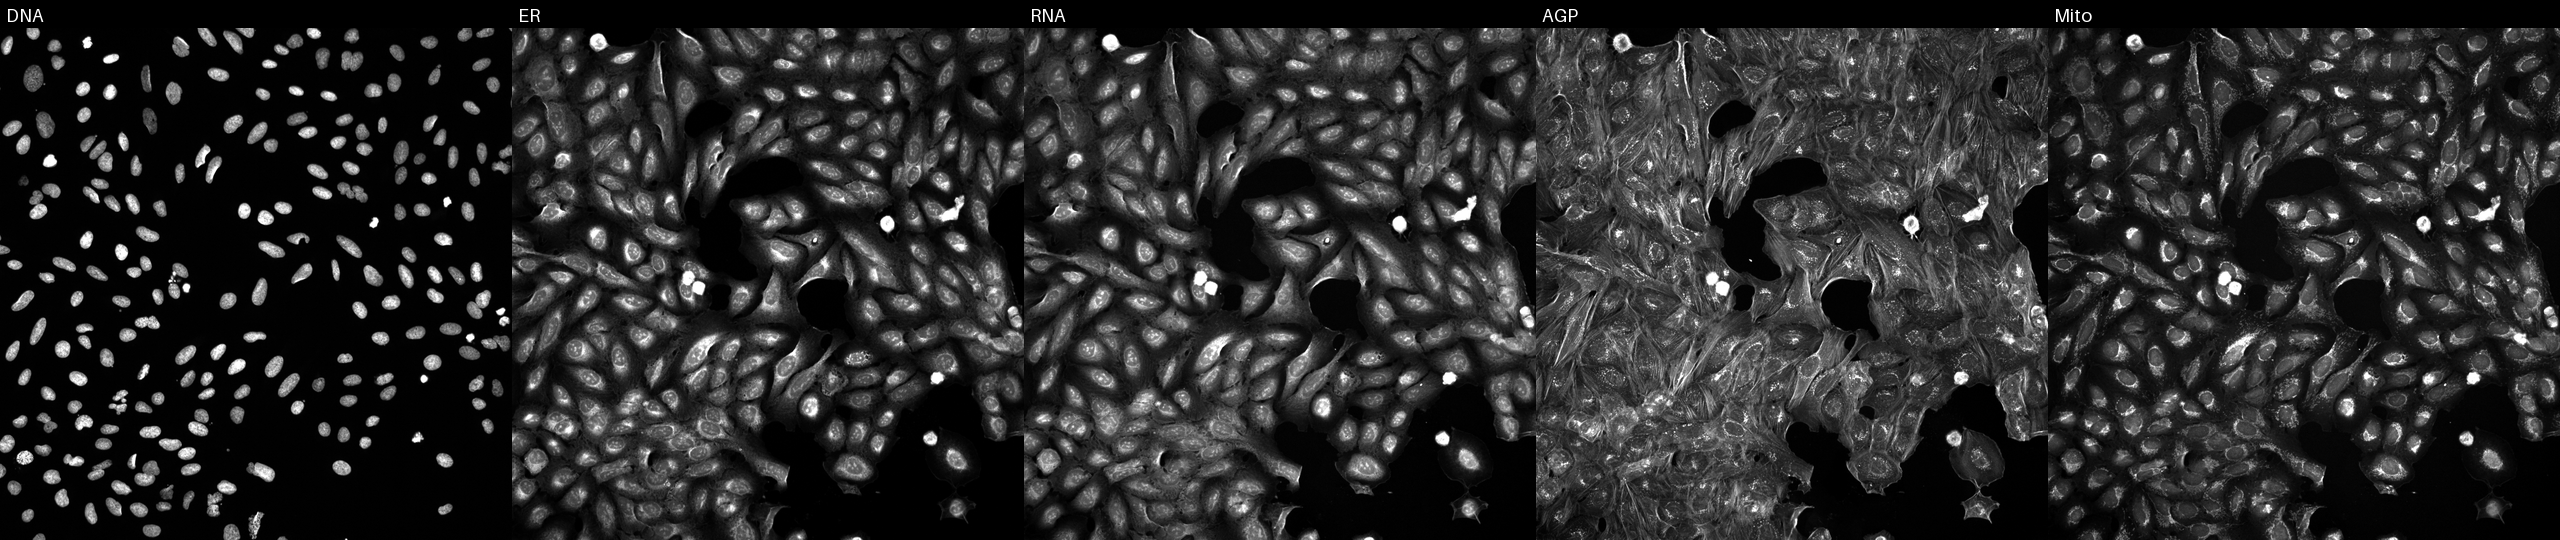
Five-channel Cell Painting image of U2OS cells exposed to a small-molecule compound (InChIKey MTJHLONVHHPNSI-UHFFFAOYSA-N) [SMILES: CCCC(N=c1[nH]c(-c2ccc(NC(=O)NCC)c(OC)c2)ncc1C)c1cccnc1]. The five panels, left to right, show Hoechst 33342, concanavalin A, SYTO 14, phalloidin and WGA, MitoTracker. Source 5, plate ACPJUM012, well F10.